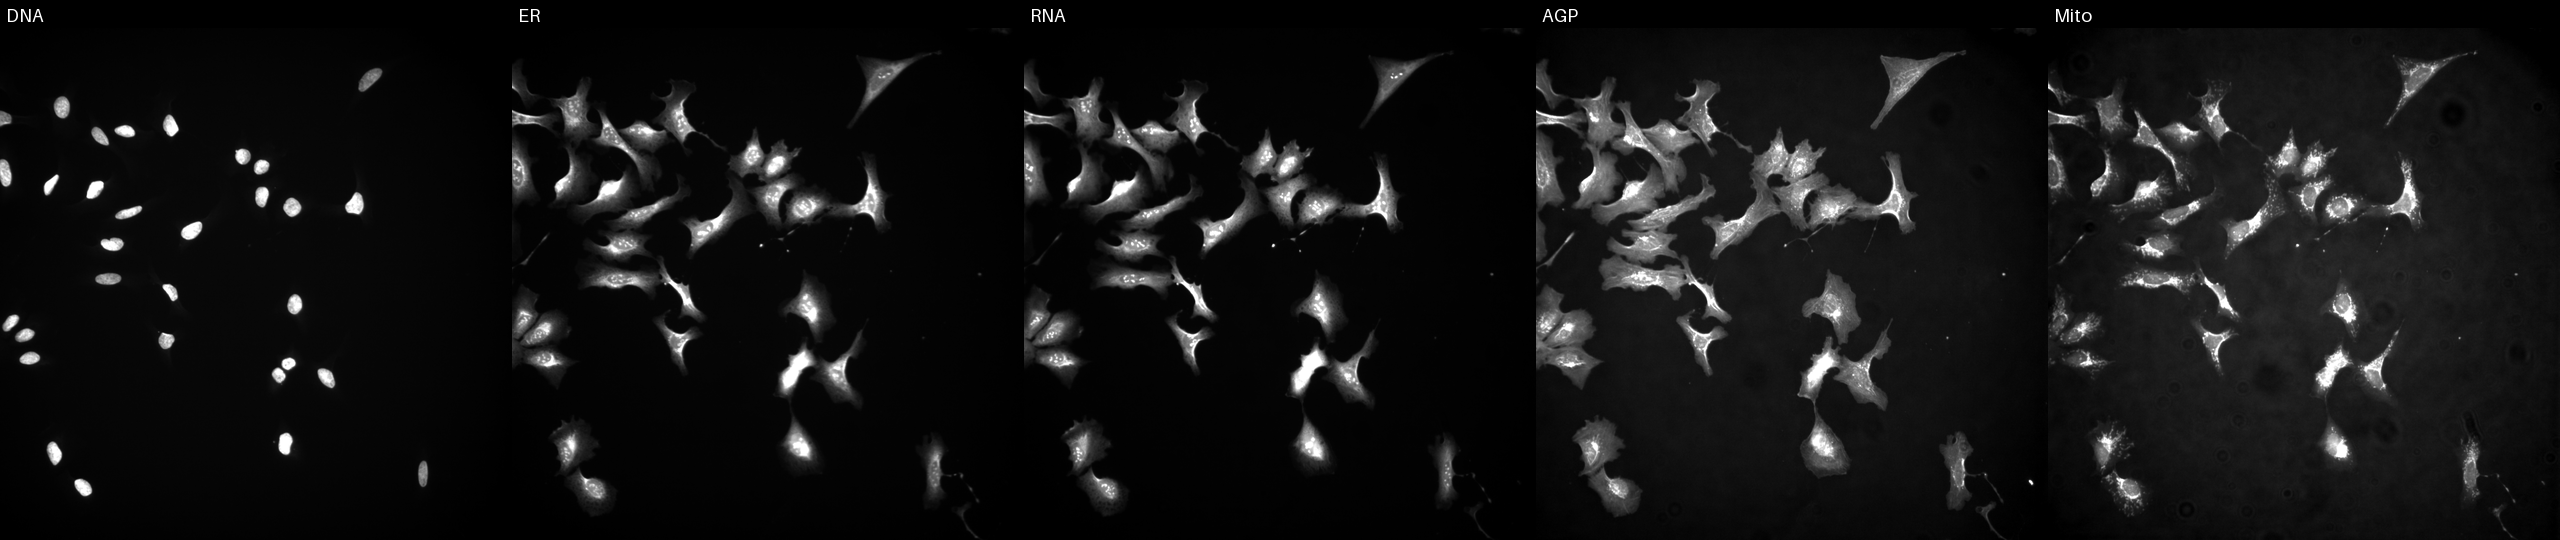
JUMP Cell Painting — ORF plate. U2OS cells overexpressing TMEM183A via ORF transduction (JUMP id JCP2022_904296). From left to right: DNA, ER, RNA, AGP, and Mito.